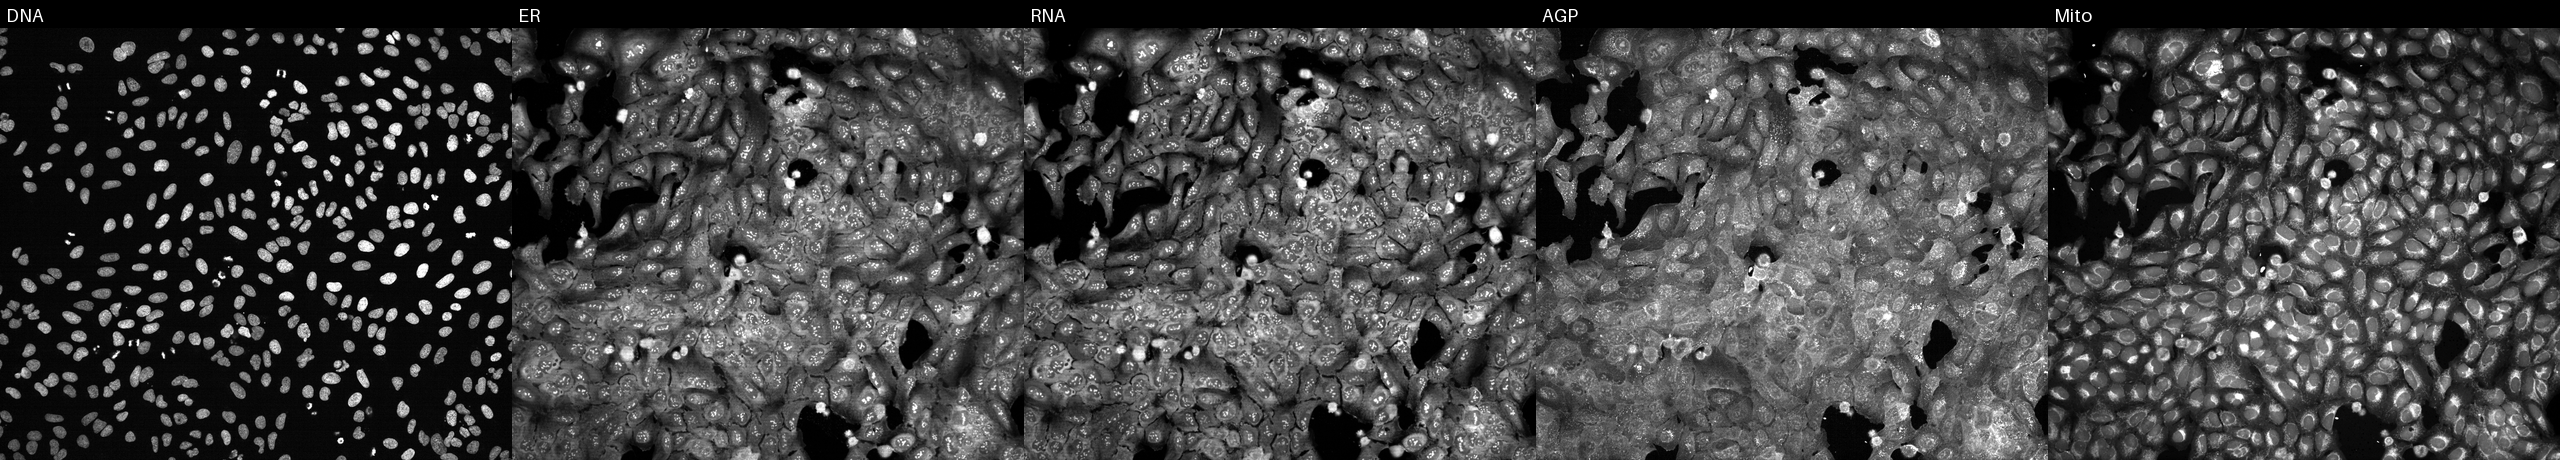
This image strip shows the five Cell Painting channels for a single field of U2OS cells following CRISPR knockout of TLR1 (JUMP id JCP2022_807109). Channels (left→right): Hoechst 33342, concanavalin A, SYTO 14, phalloidin and WGA, MitoTracker. Source 13, plate CP-CC9-R5-01, well M07.